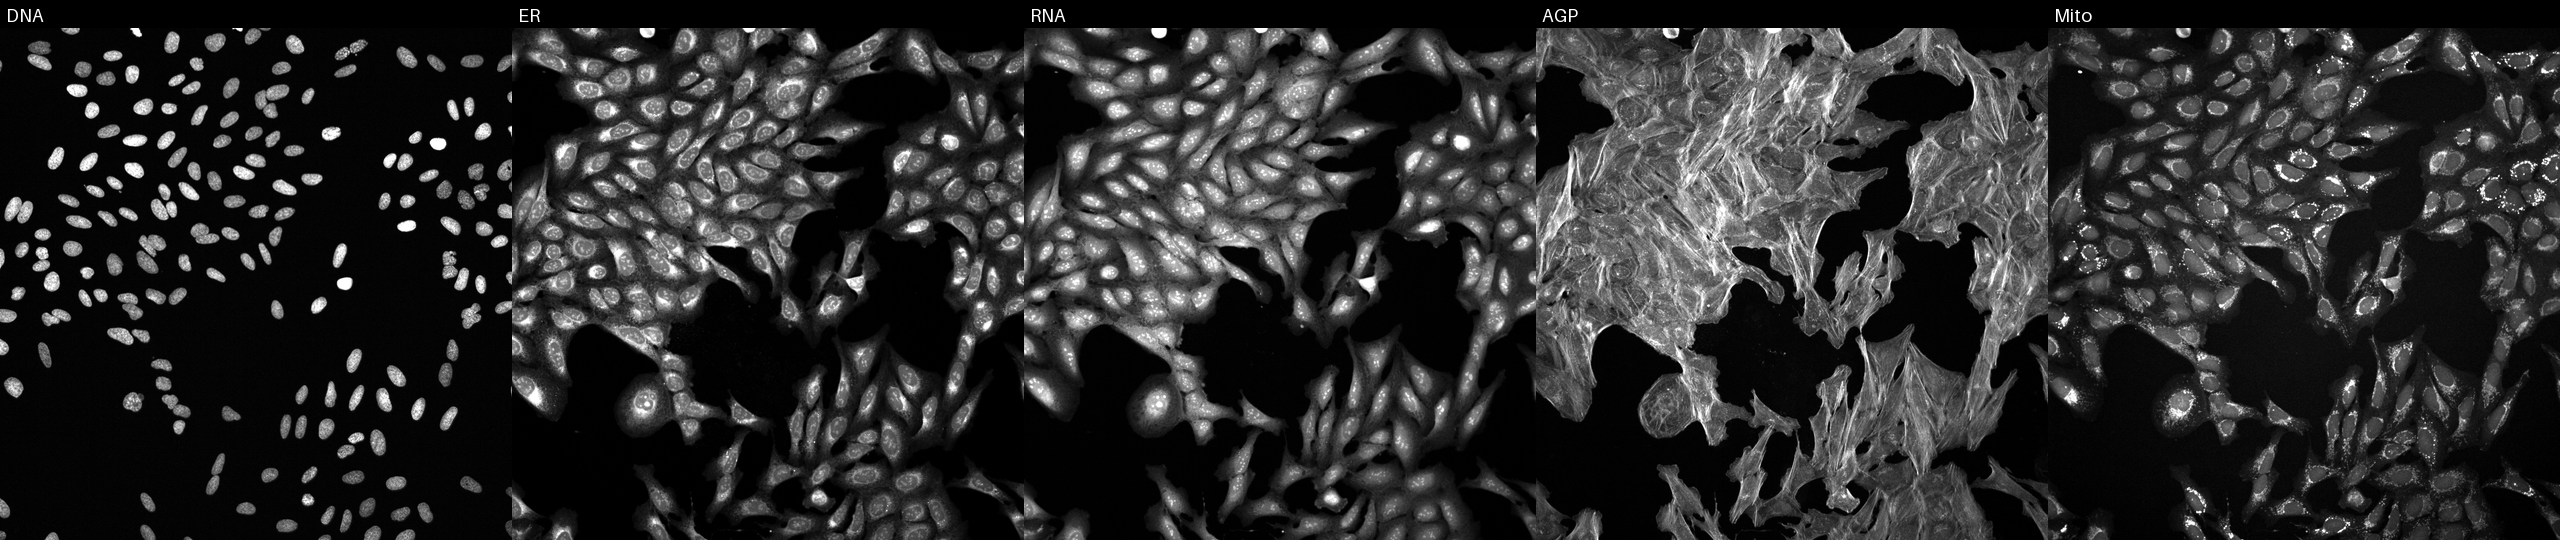
High-content fluorescence microscopy (Cell Painting). Cell line: U2OS. Perturbation: perturbed with a small-molecule compound (InChIKey XFILPEOLDIKJHX-UHFFFAOYSA-N) (JUMP id JCP2022_103291). Panels show, left to right, Hoechst 33342, concanavalin A, SYTO 14, phalloidin and WGA, MitoTracker. Source 6, plate 110000293093, well G20.